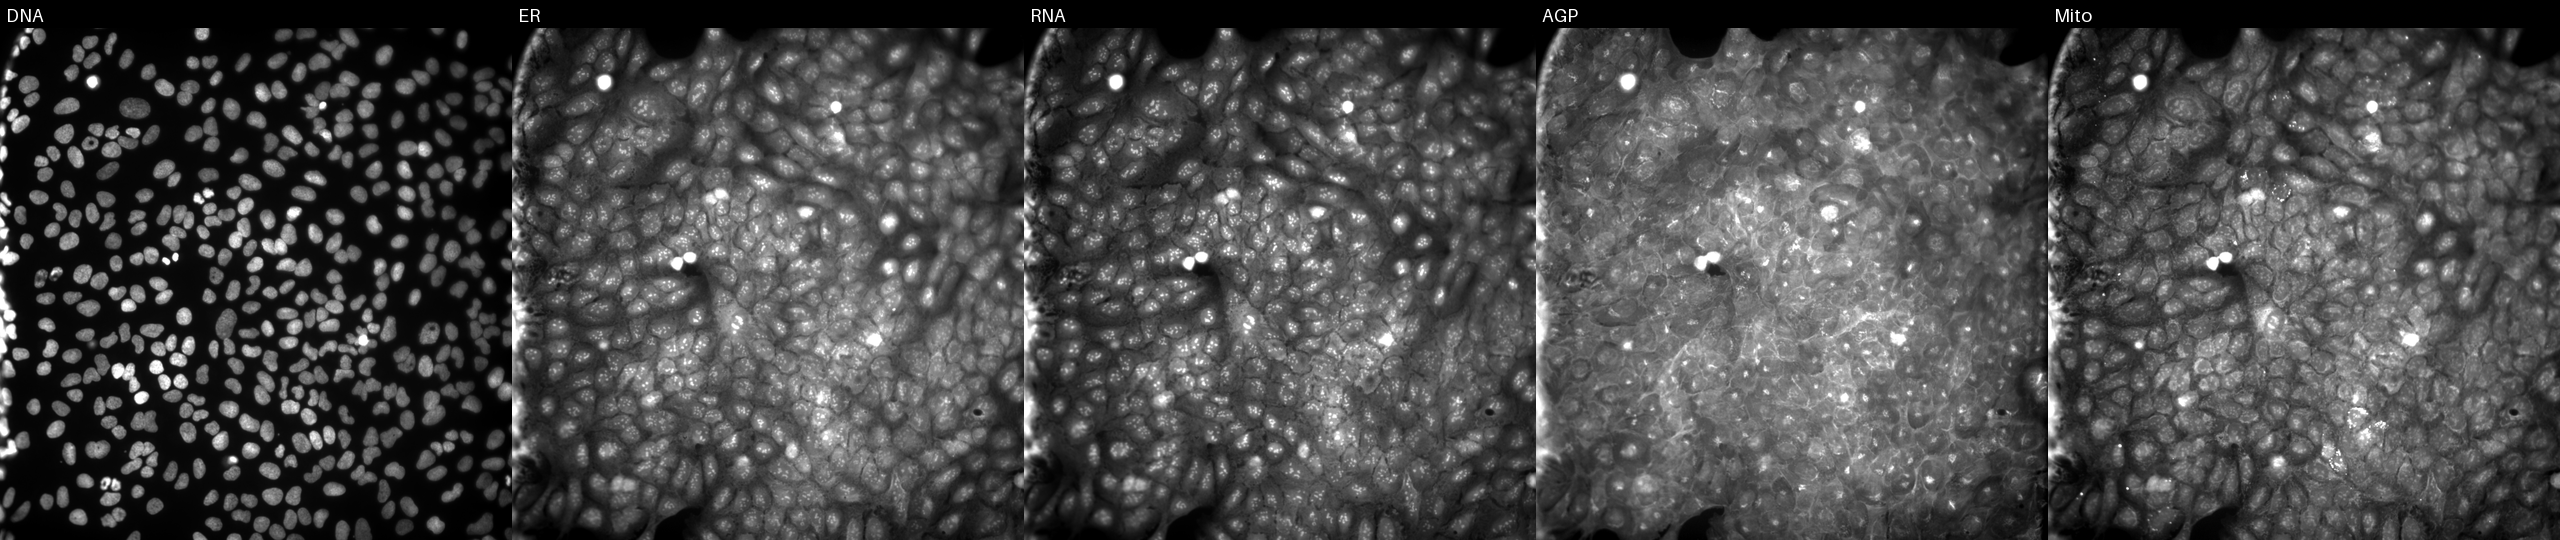
Five-channel Cell Painting image of U2OS cells perturbed with a small-molecule compound (InChIKey YRZGYZAAOZVGMI-UHFFFAOYSA-N) (JUMP id JCP2022_110463). Channels (left→right): DNA, ER, RNA, AGP, and Mito. Source 9, plate GR00003381, well Y03.